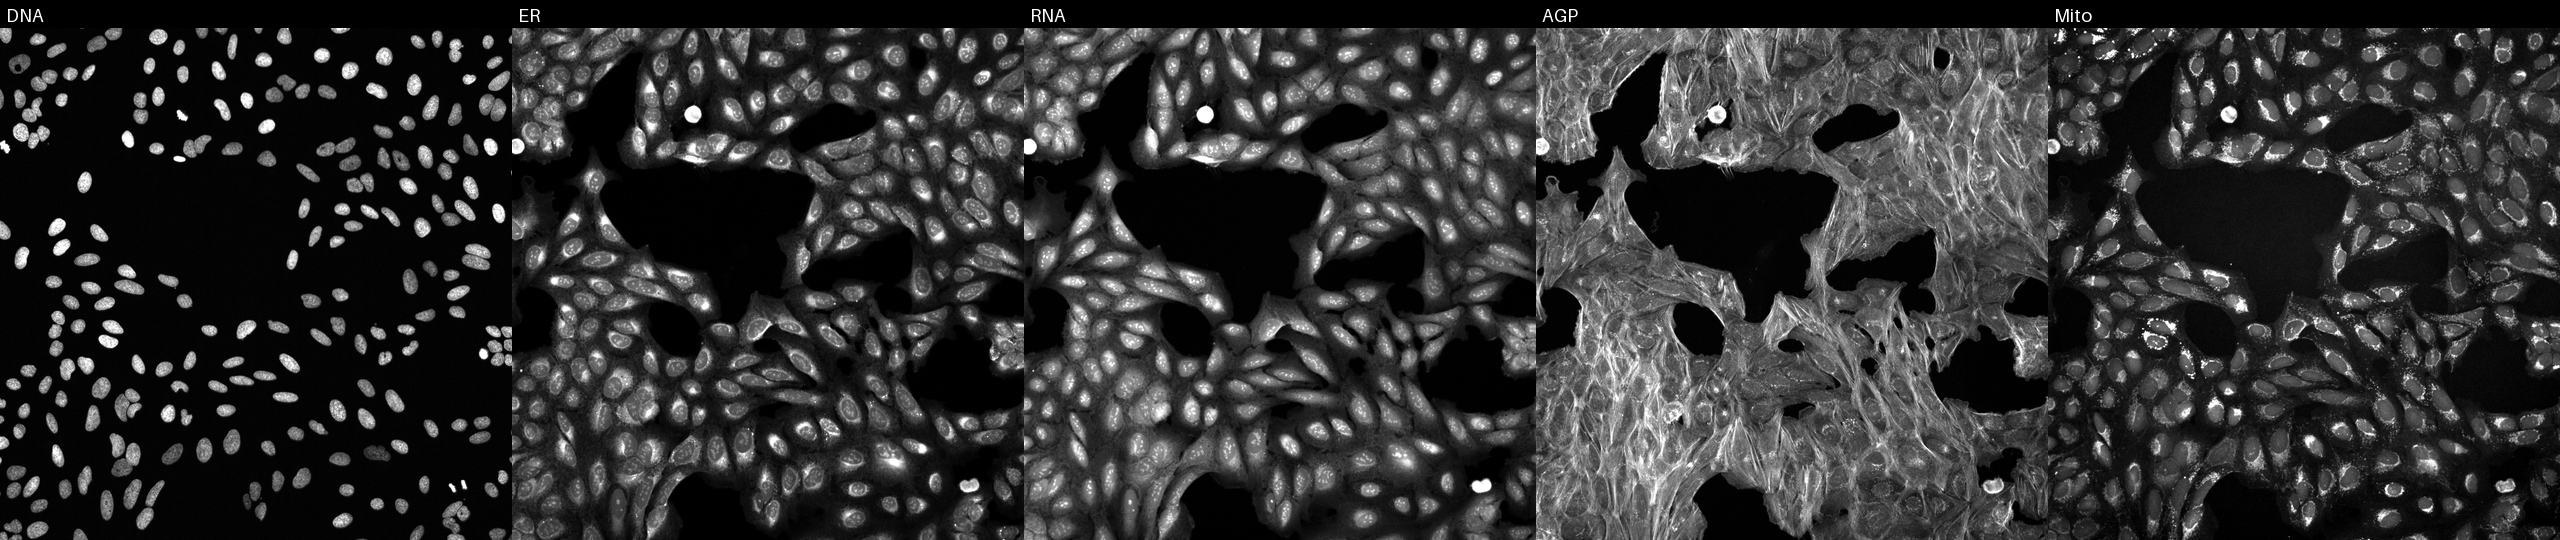
JUMP Cell Painting — COMPOUND plate. U2OS cells exposed to a small-molecule compound (InChIKey JEIVSOGOJZWJNK-UHFFFAOYSA-N). Channels (left→right): DNA (nuclei); ER (endoplasmic reticulum); RNA (nucleoli and cytoplasmic RNA); AGP (actin cytoskeleton, Golgi, and plasma membrane); Mito (mitochondria). Source 6, plate 110000293083, well E22.